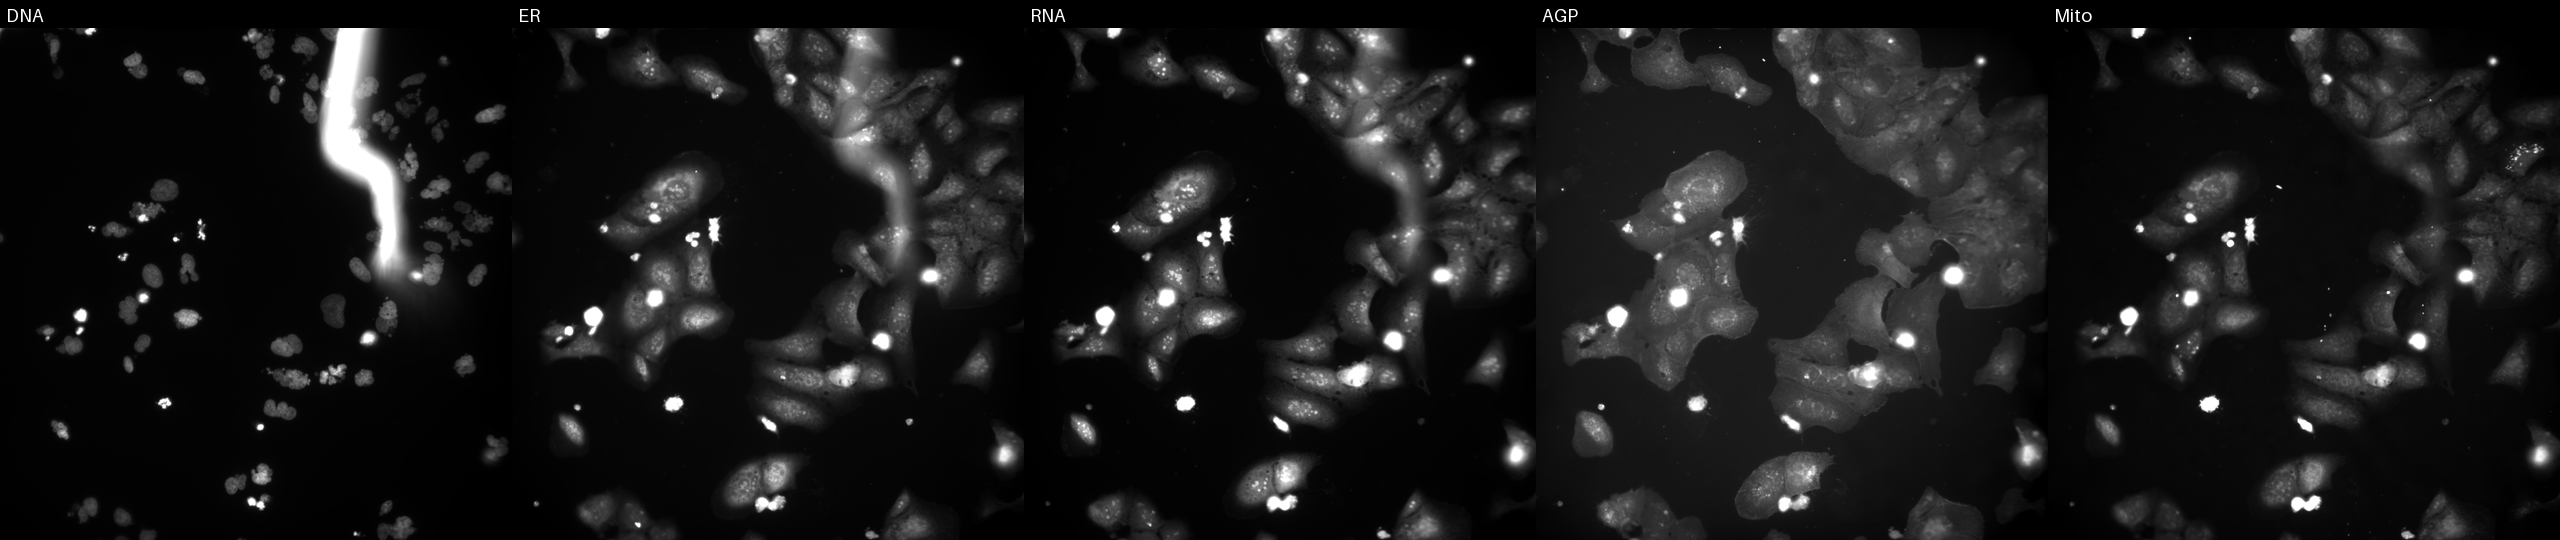
JUMP Cell Painting — COMPOUND plate. U2OS cells treated with a small-molecule compound (InChIKey SHTKISBZHXCUBA-UHFFFAOYSA-N) (JUMP id JCP2022_083321). Panels show, left to right, DNA, ER, RNA, AGP, and Mito.